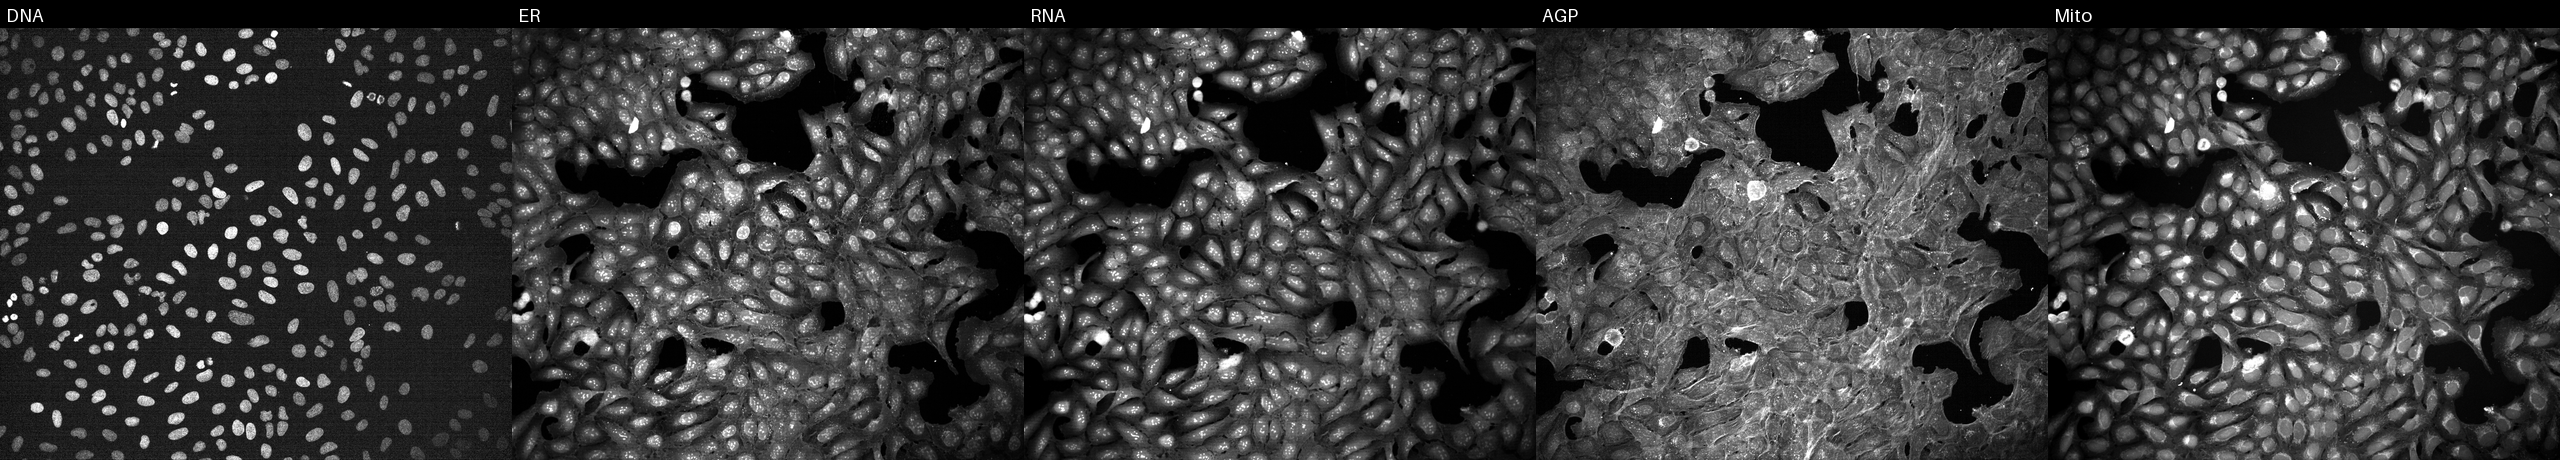
This image strip shows the five Cell Painting channels for a single field of U2OS cells exposed to a small-molecule compound (InChIKey JZFPYUNJRRFVQU-UHFFFAOYSA-N) (JUMP id JCP2022_043099). From left to right: DNA (nuclei); ER (endoplasmic reticulum); RNA (nucleoli and cytoplasmic RNA); AGP (actin cytoskeleton, Golgi, and plasma membrane); Mito (mitochondria).